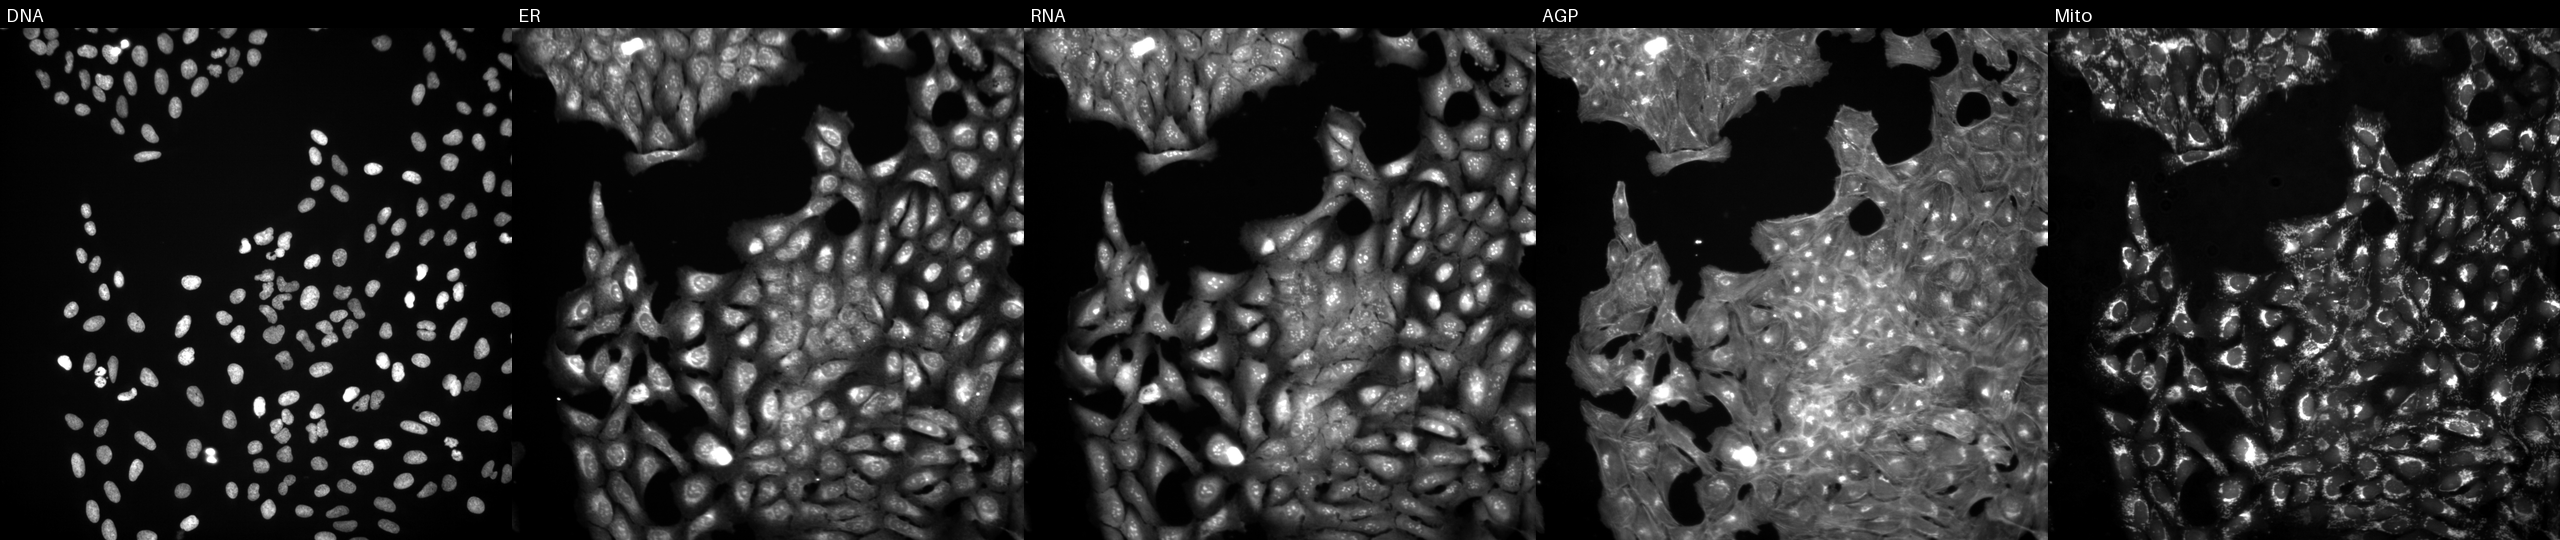
This image strip shows the five Cell Painting channels for a single field of U2OS cells perturbed with a small-molecule compound (InChIKey HJYYPODYNSCCOU-UHFFFAOYSA-N). Channels (left→right): DNA, ER, RNA, AGP, and Mito. Source 3, plate JCPQC051, well A22.